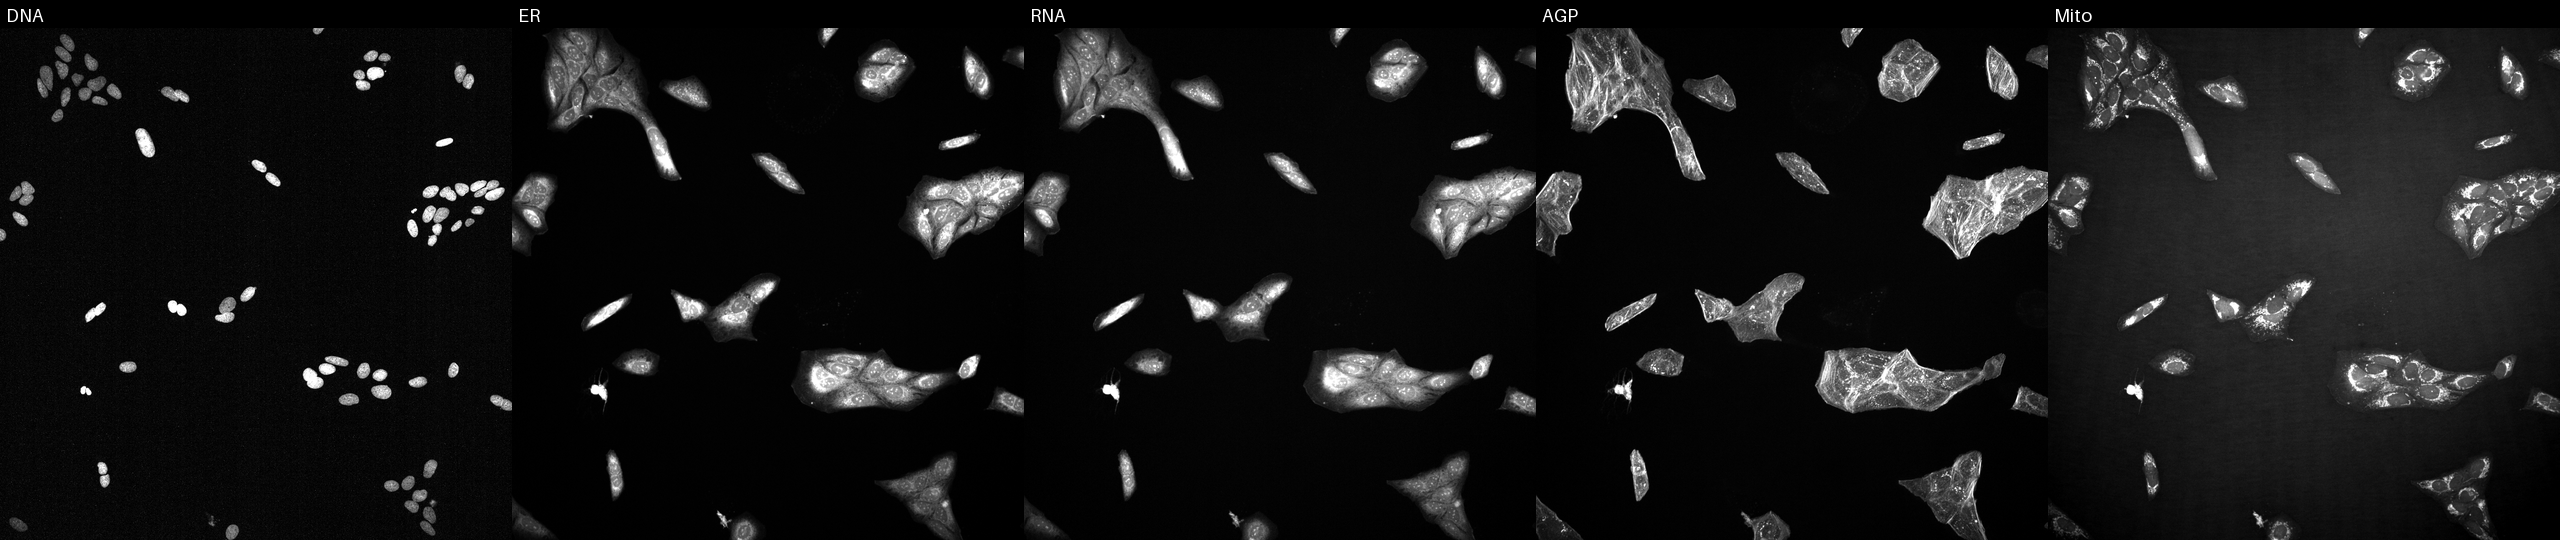
JUMP Cell Painting — TARGET2 plate. U2OS cells exposed to a small-molecule compound (InChIKey ZWVZORIKUNOTCS-UHFFFAOYSA-N) (JUMP id JCP2022_116188). The five panels, left to right, show Hoechst 33342, concanavalin A, SYTO 14, phalloidin and WGA, MitoTracker.